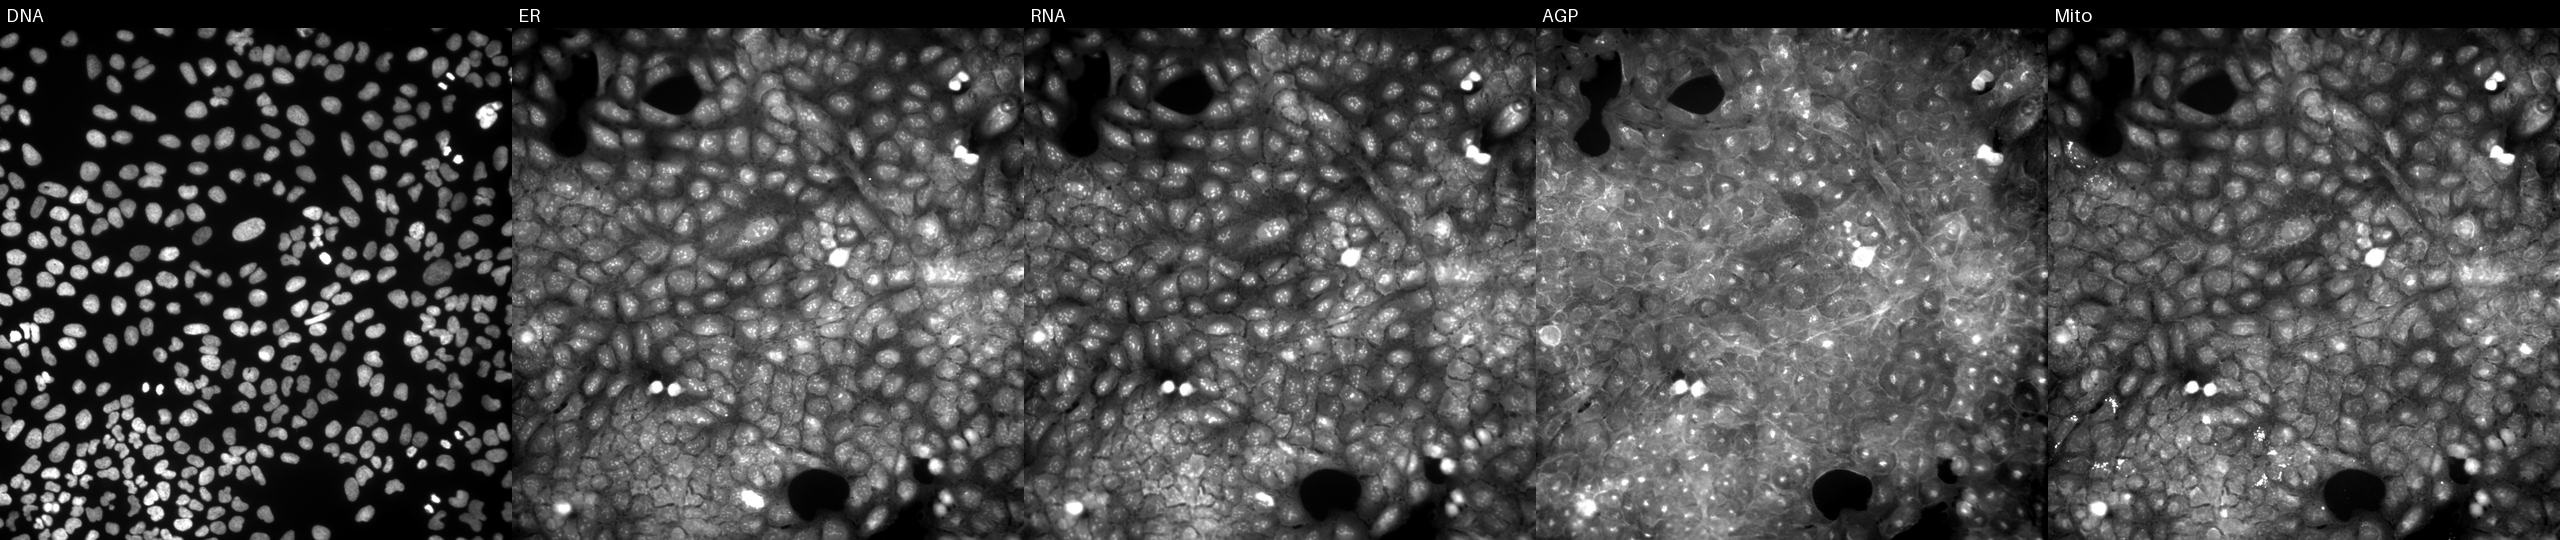
High-content fluorescence microscopy (Cell Painting). Cell line: U2OS. Perturbation: treated with DMSO vehicle only (negative control). From left to right: Hoechst 33342, concanavalin A, SYTO 14, phalloidin and WGA, MitoTracker. Source 9, plate GR00003381, well AE26.